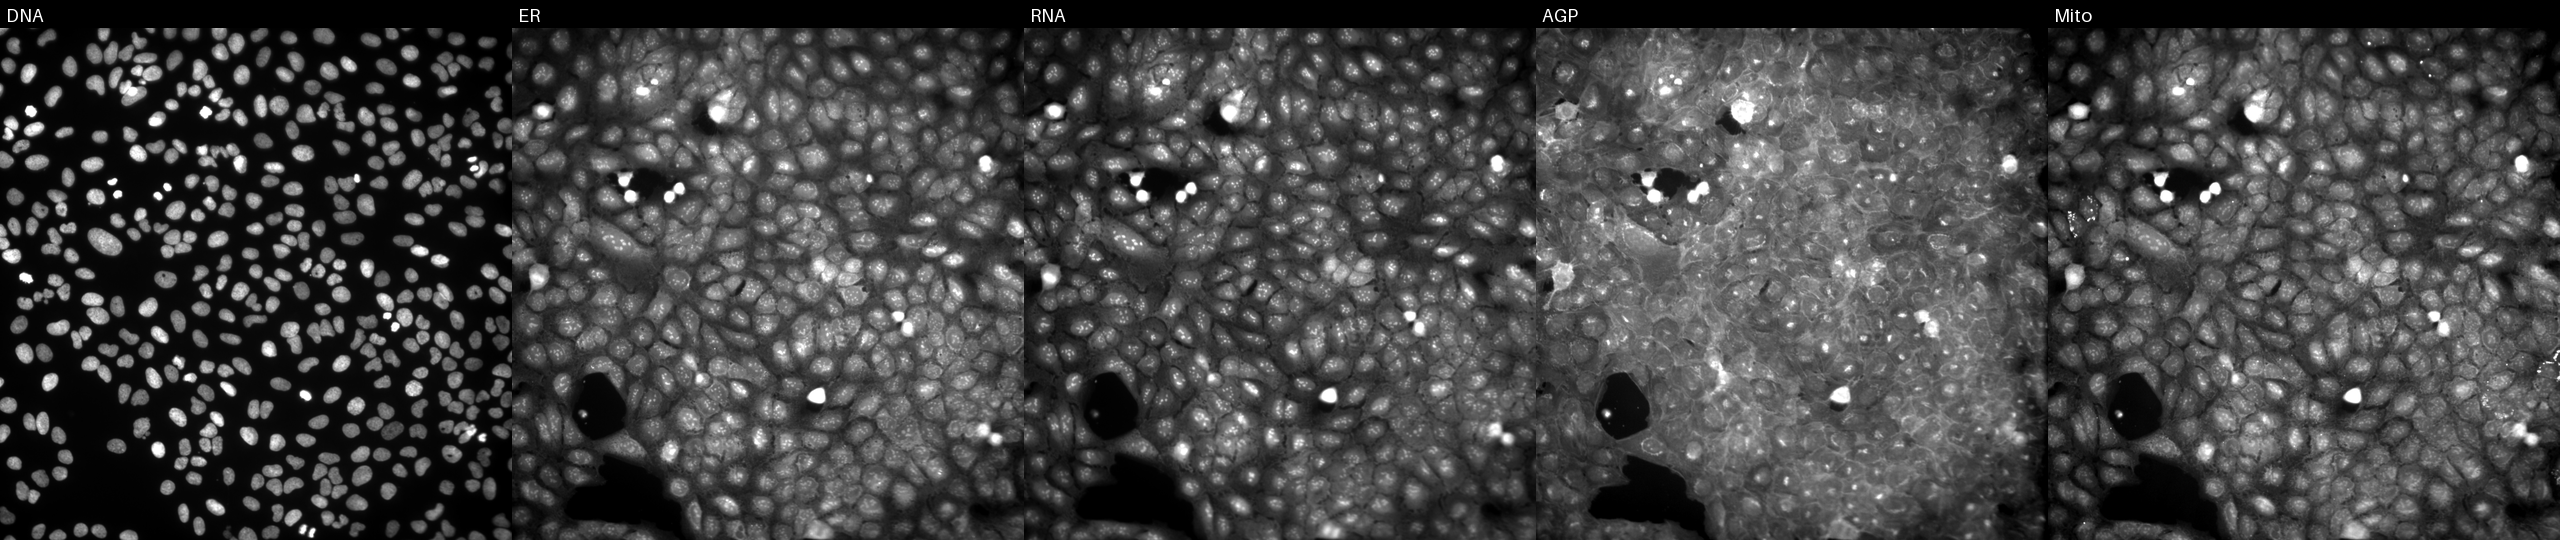
JUMP Cell Painting — COMPOUND plate. U2OS cells treated with a small-molecule compound (JUMP id JCP2022_101700). Channels (left→right): DNA, ER, RNA, AGP, and Mito.